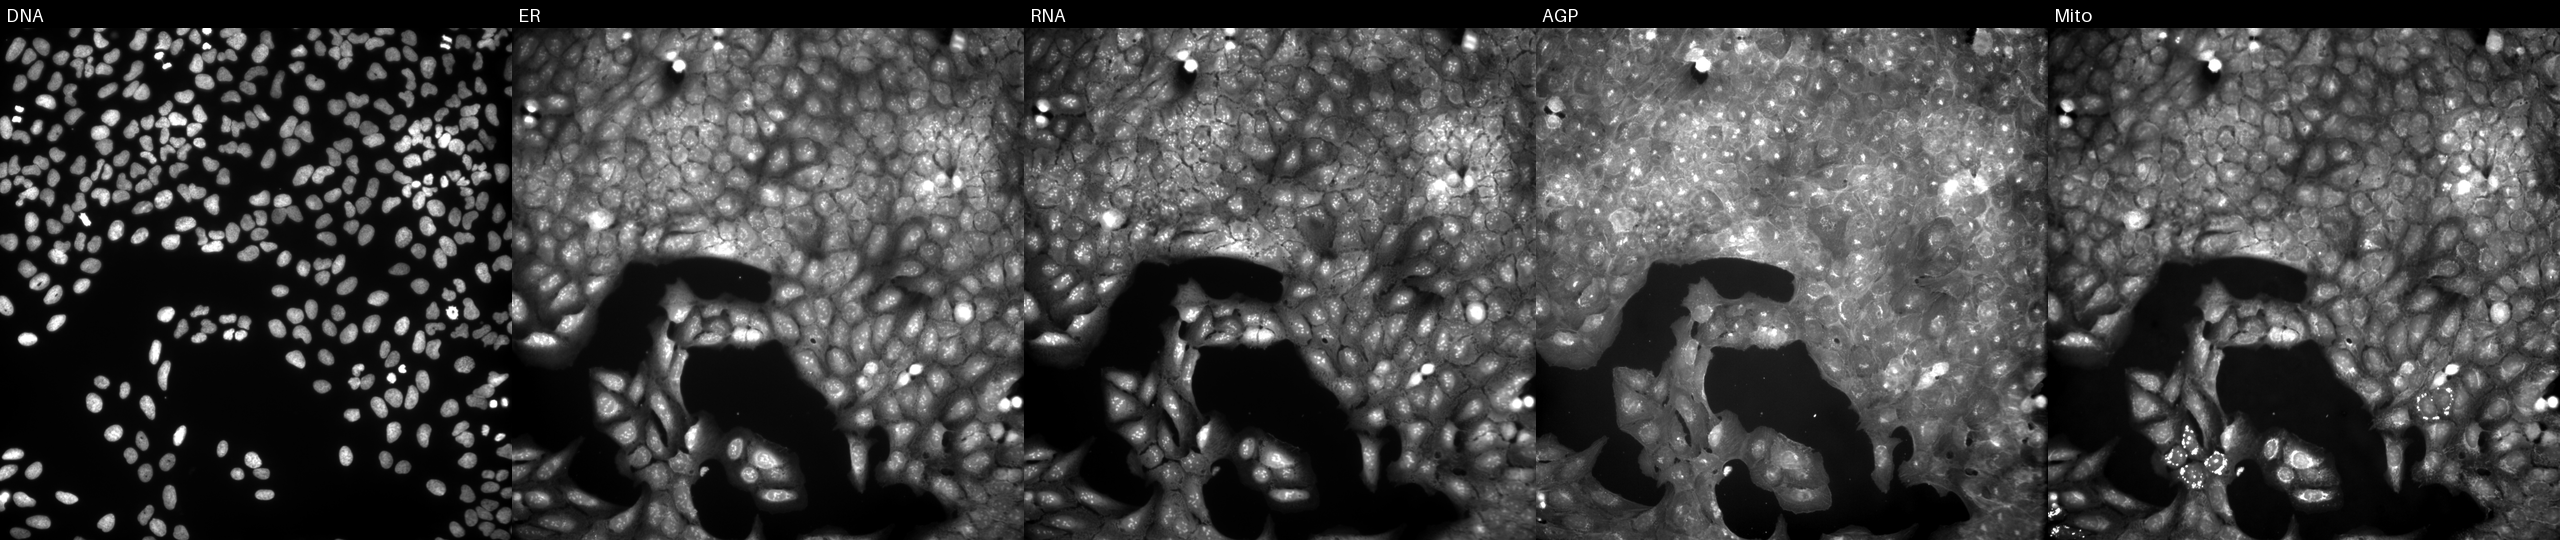
This image strip shows the five Cell Painting channels for a single field of U2OS cells perturbed with a small-molecule compound. Panels show, left to right, Hoechst 33342, concanavalin A, SYTO 14, phalloidin and WGA, MitoTracker.